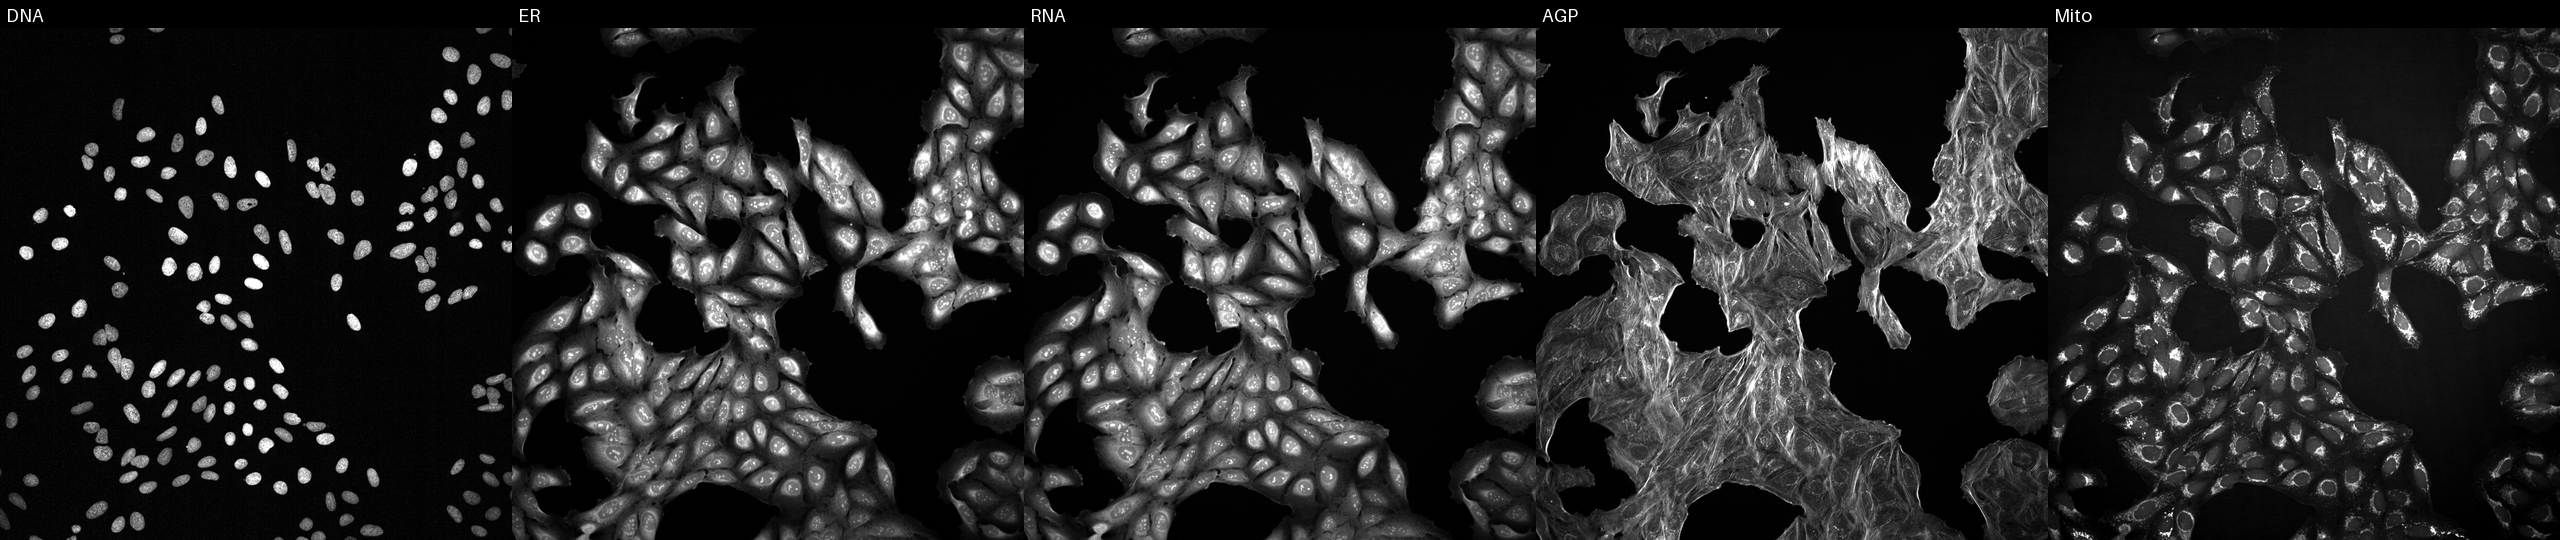
U2OS cells, Cell Painting assay, treated with quinidine (positive-control compound). From left to right: DNA, ER, RNA, AGP, and Mito. Each panel is percentile-stretched 16-bit fluorescence.